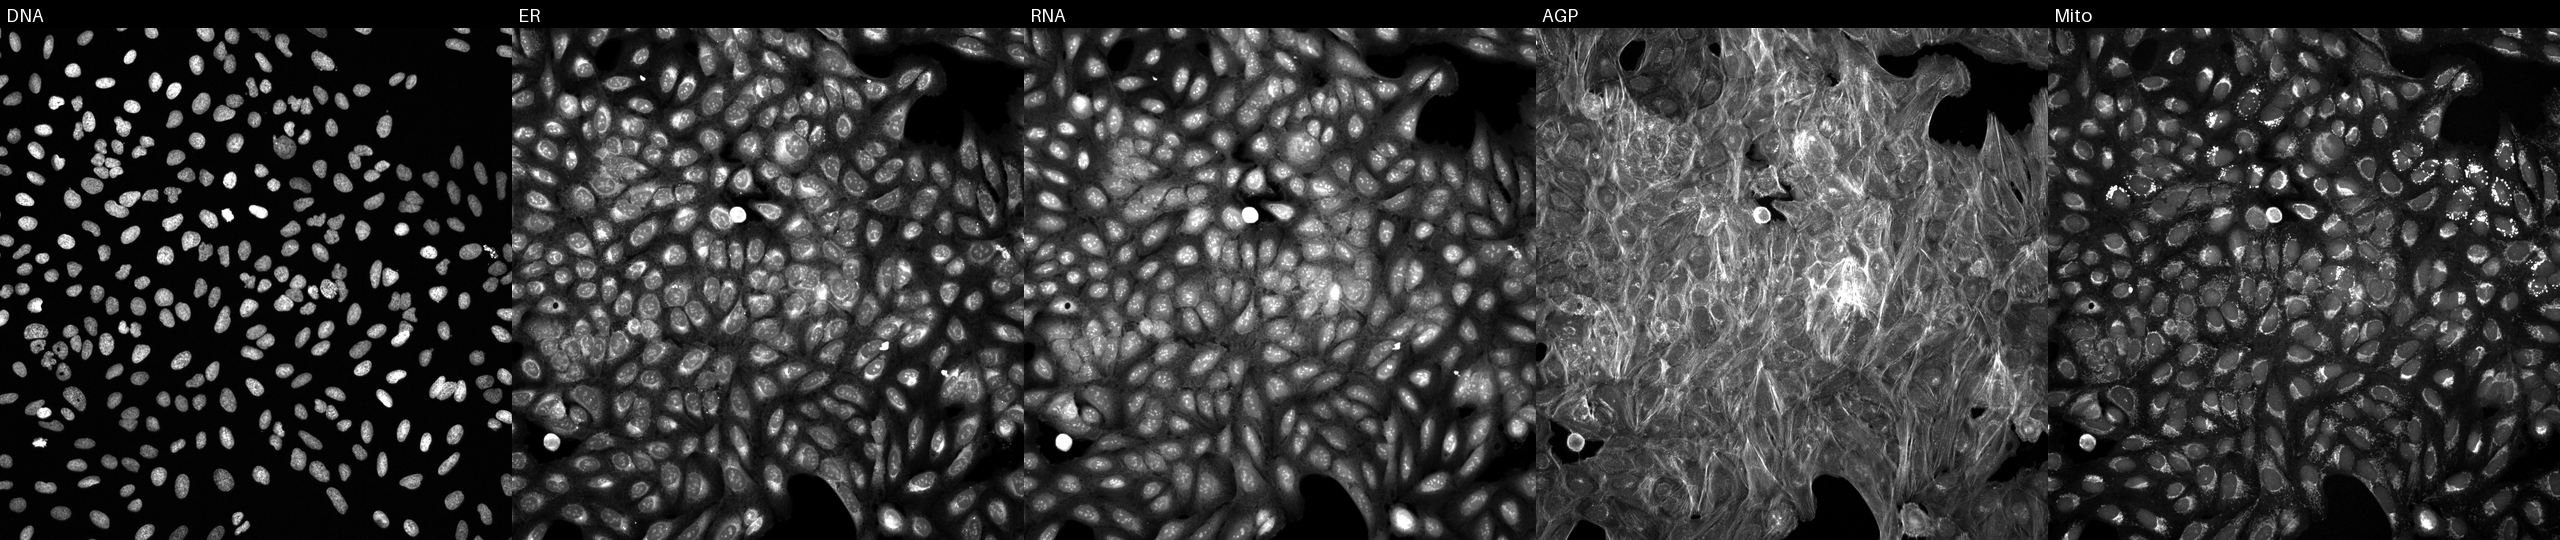
Five-channel Cell Painting image of U2OS cells treated with a small-molecule compound (InChIKey HNOMZVASWUZLQI-UHFFFAOYSA-N) (JUMP id JCP2022_031361). From left to right: Hoechst 33342, concanavalin A, SYTO 14, phalloidin and WGA, MitoTracker.